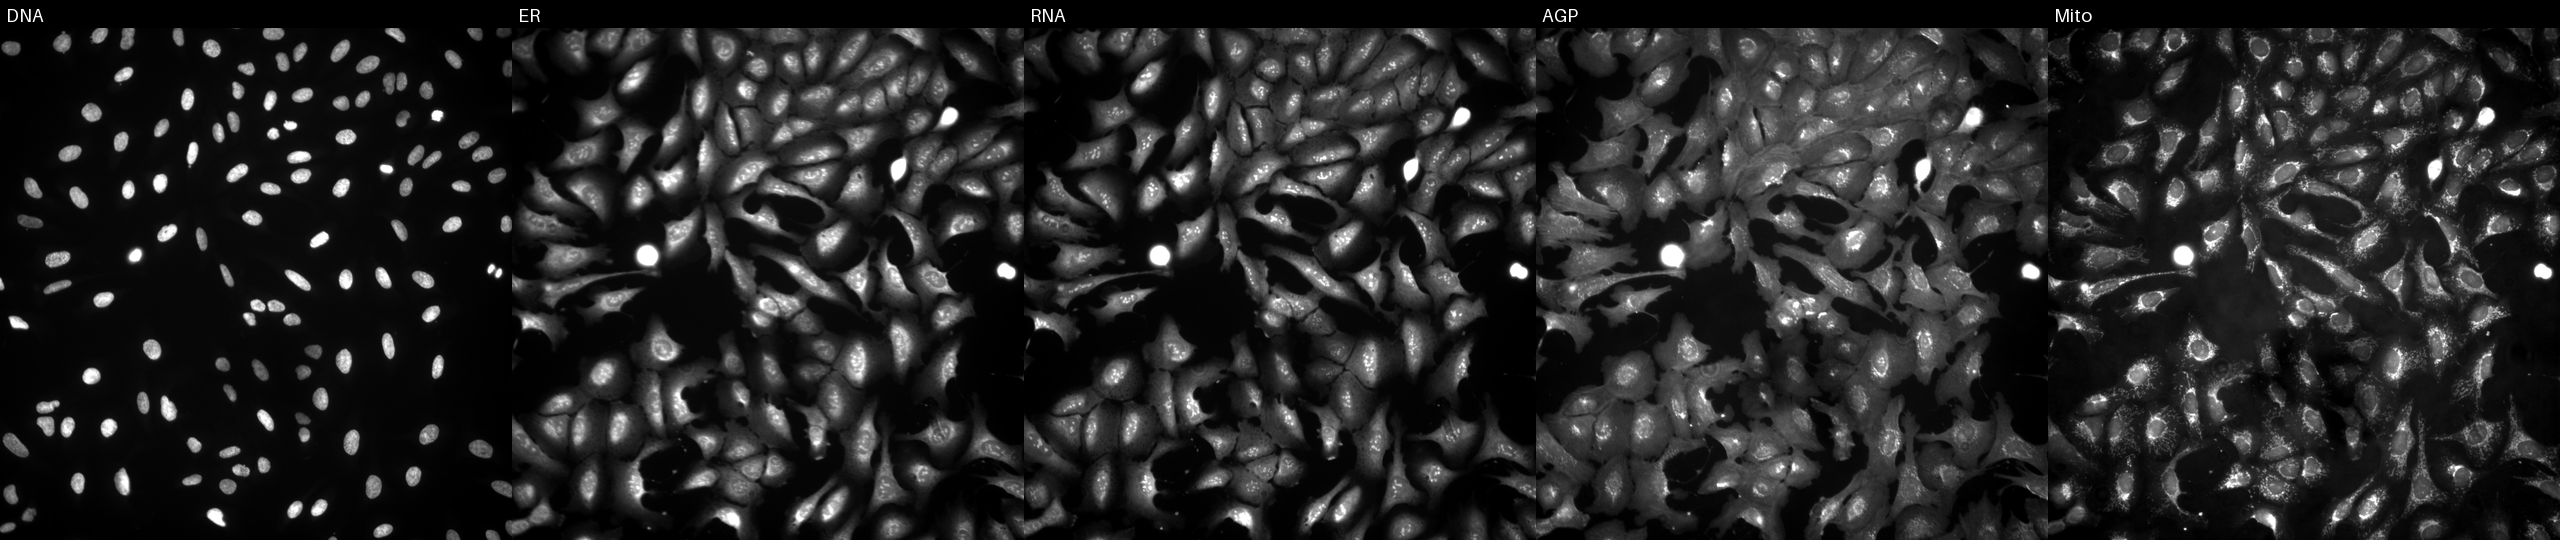
Five-channel Cell Painting image of U2OS cells overexpressing RAB28 via ORF transduction. From left to right: DNA, ER, RNA, AGP, and Mito.